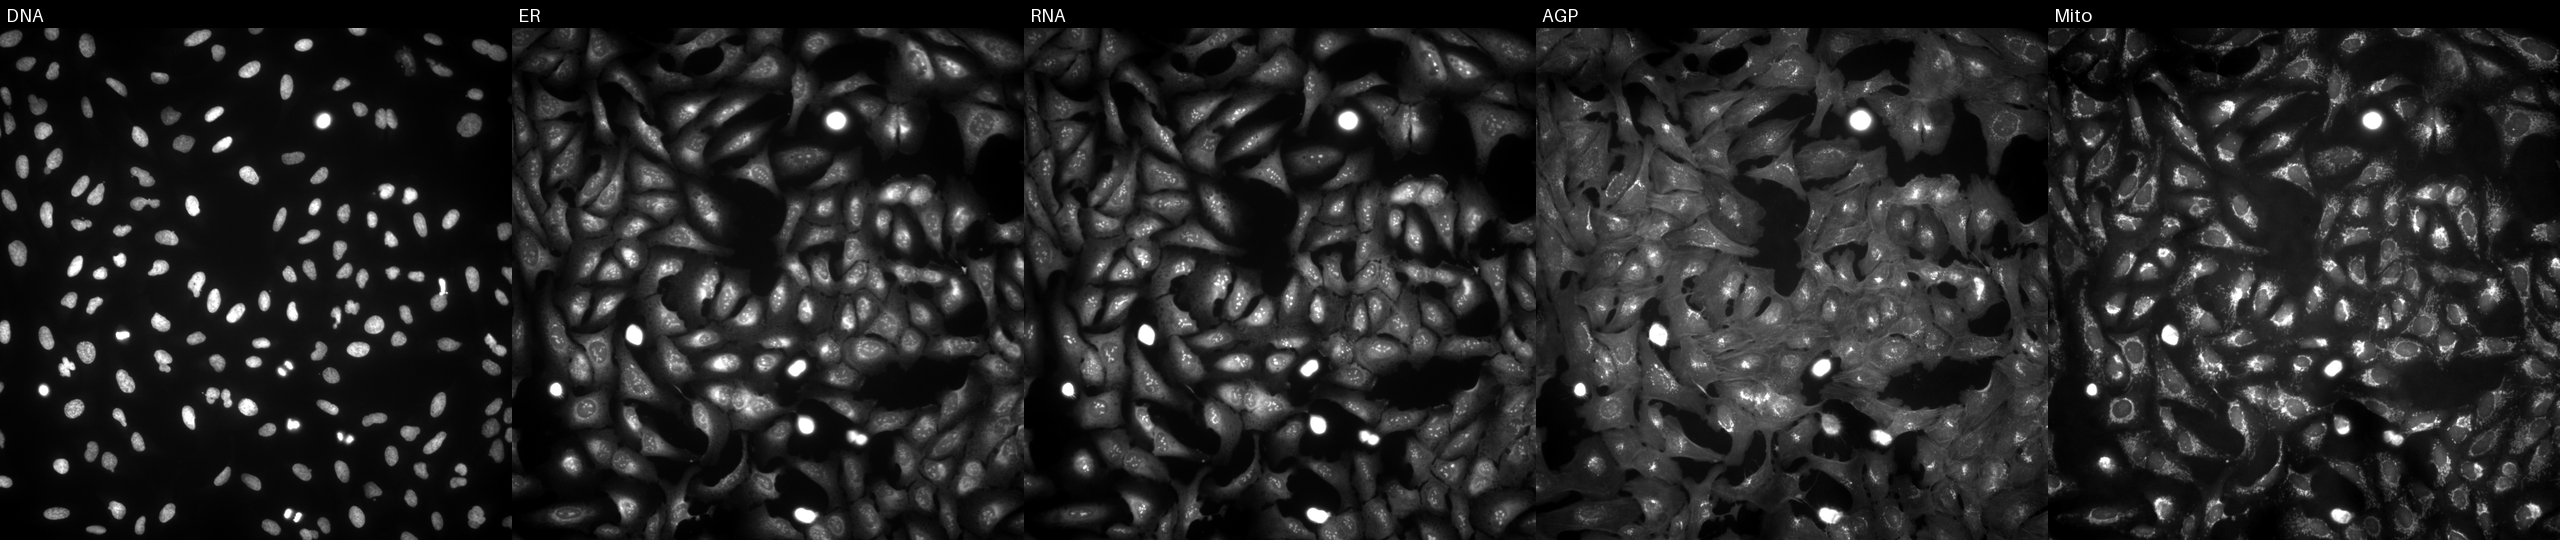
U2OS cells, Cell Painting assay, expressing HcRed (ORF negative control) (JUMP id JCP2022_915129). Channels (left→right): DNA, ER, RNA, AGP, and Mito. Each panel is percentile-stretched 16-bit fluorescence.